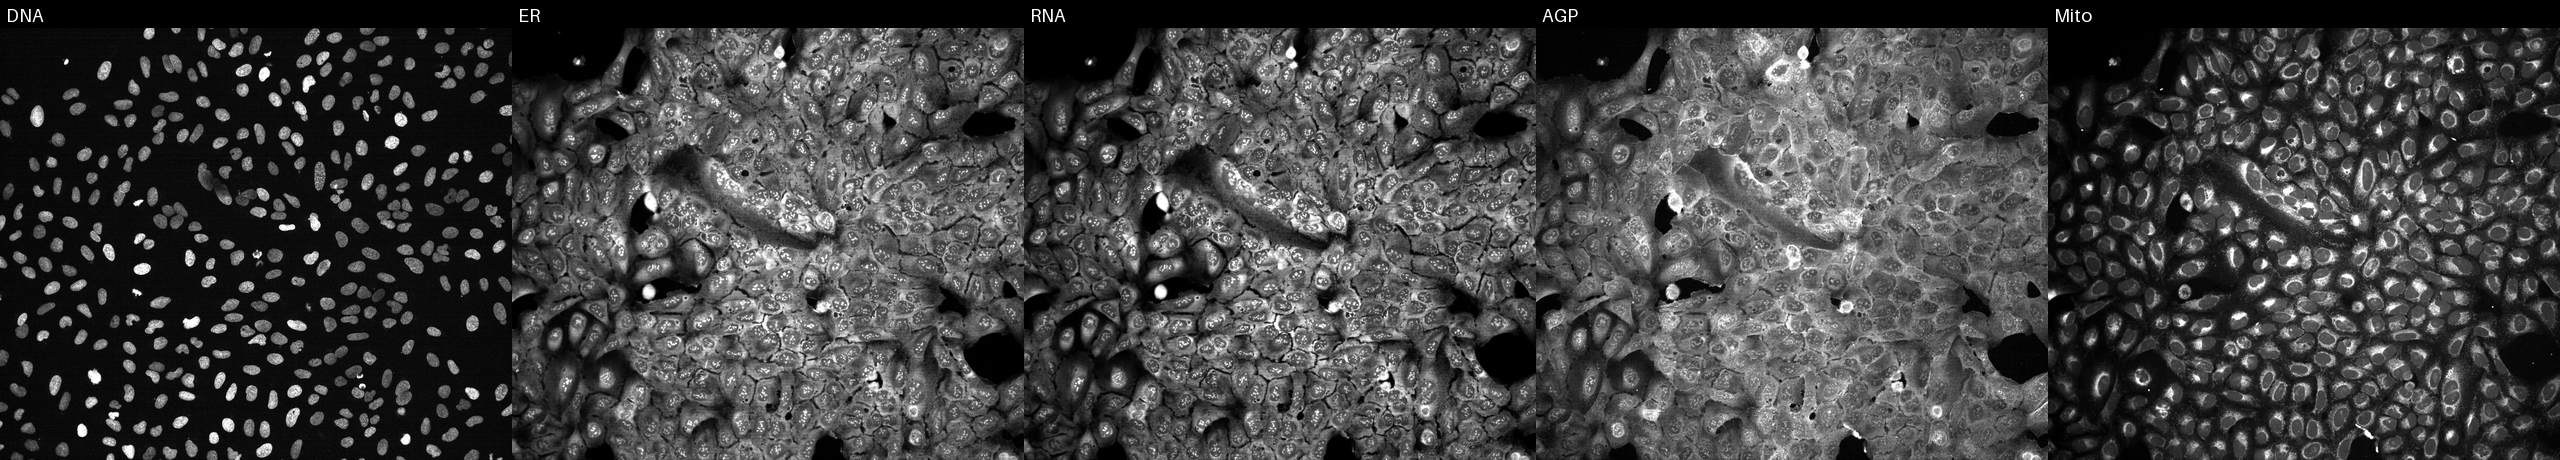
Five-channel Cell Painting image of U2OS cells CRISPR-edited to disrupt HS3ST1. Panels show, left to right, DNA, ER, RNA, AGP, and Mito.